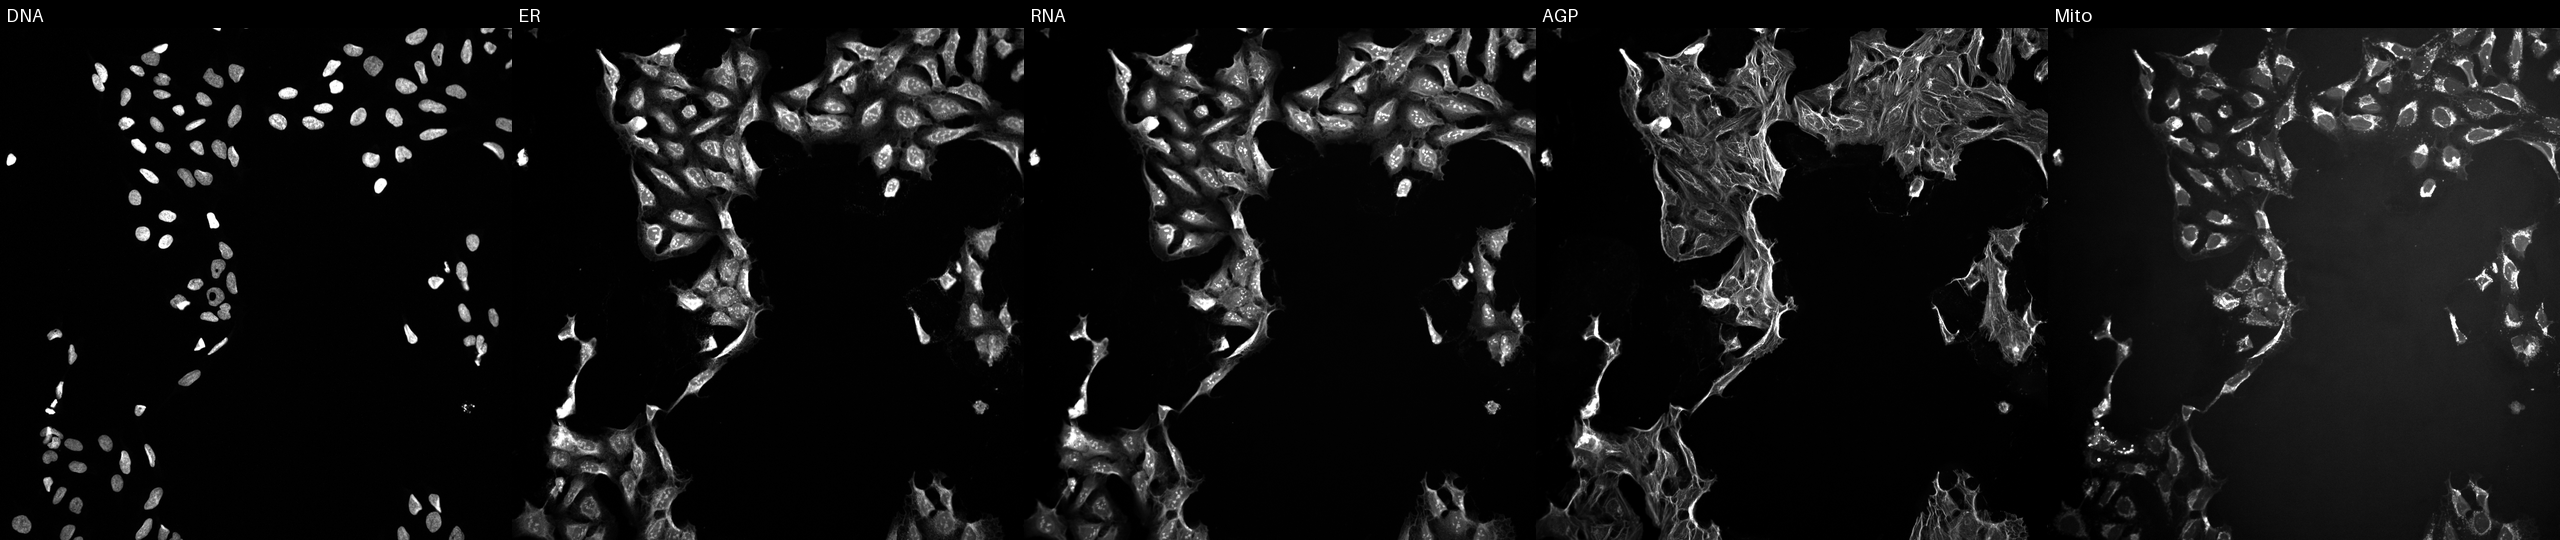
JUMP Cell Painting — TARGET2 plate. U2OS cells exposed to a small-molecule compound (InChIKey JVGBTTIJPBFLTE-UHFFFAOYSA-N) [SMILES: O=C1NCN(c2ccccc2)C12CCN(CC1COc3ccccc3O1)CC2] (JUMP id JCP2022_042354). From left to right: Hoechst 33342, concanavalin A, SYTO 14, phalloidin and WGA, MitoTracker.